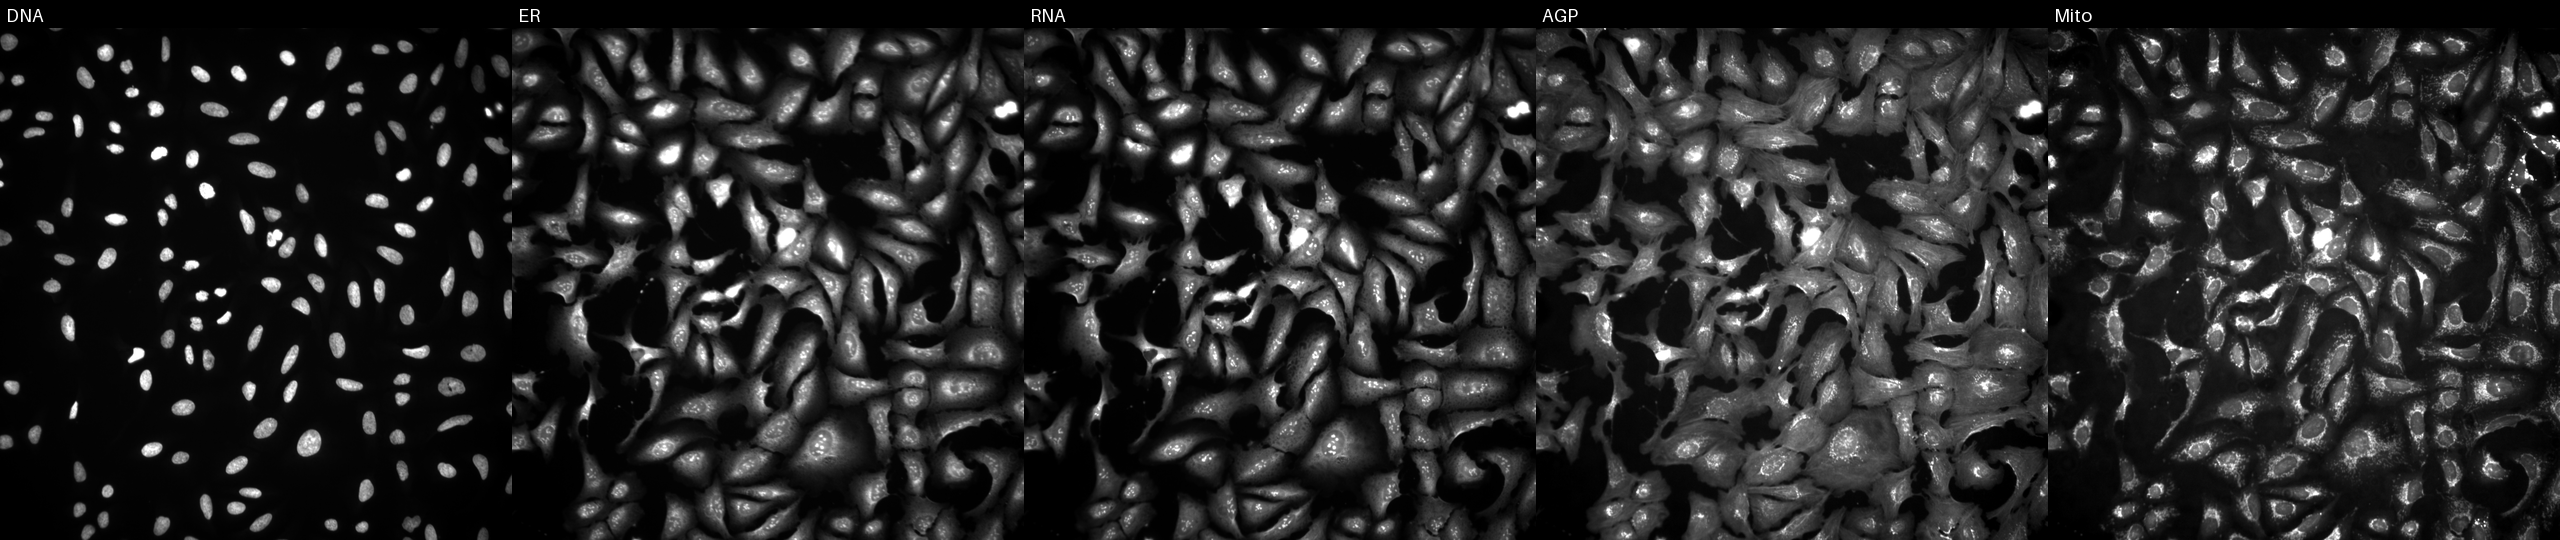
This image strip shows the five Cell Painting channels for a single field of U2OS cells overexpressing DRICH1 via ORF transduction (JUMP id JCP2022_914812). Channels (left→right): DNA, ER, RNA, AGP, and Mito. Source 4, plate BR00124787, well C16.